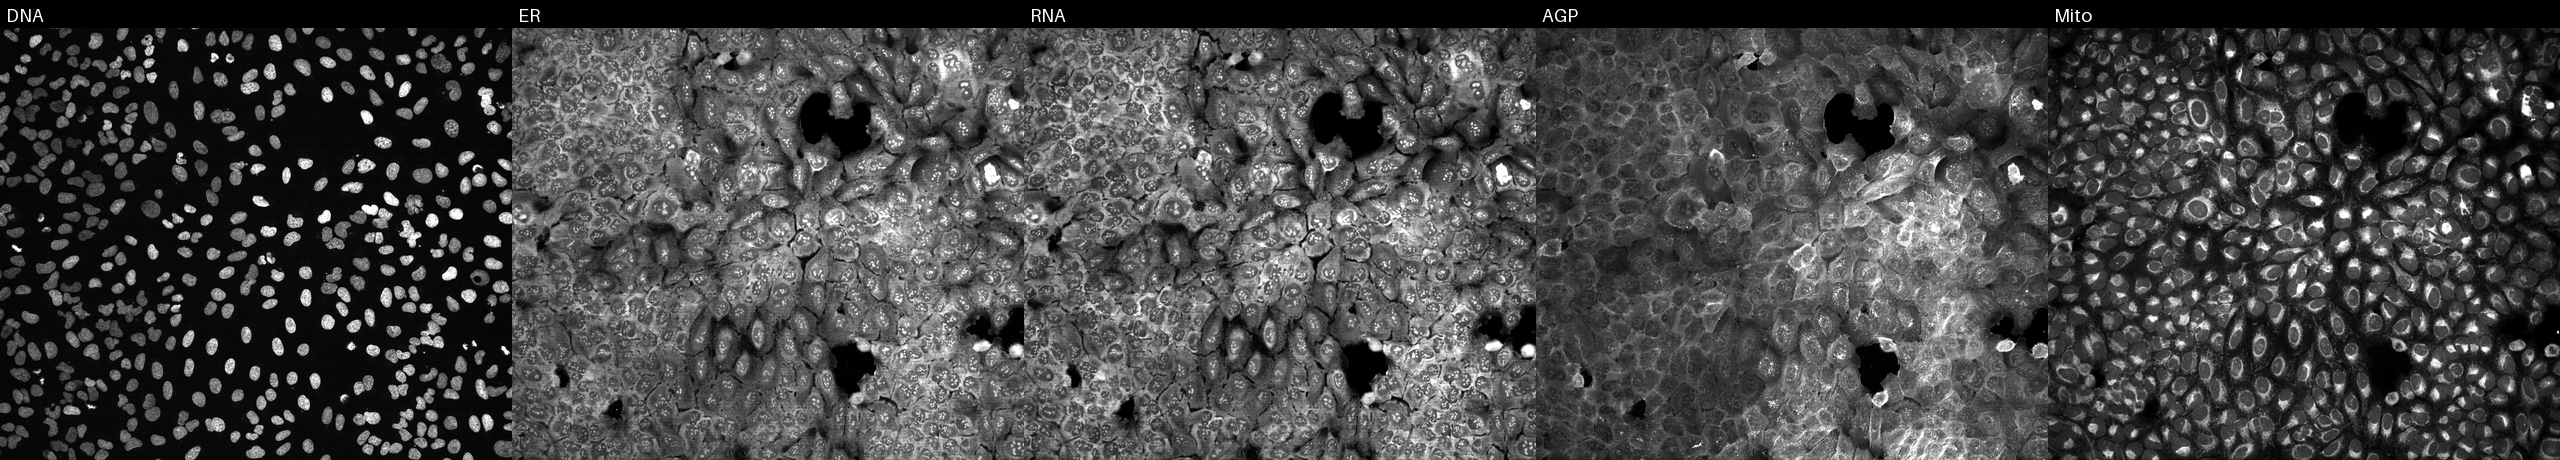
Five-channel Cell Painting image of U2OS cells following CRISPR knockout of ABHD2. The five panels, left to right, show DNA (nuclei); ER (endoplasmic reticulum); RNA (nucleoli and cytoplasmic RNA); AGP (actin cytoskeleton, Golgi, and plasma membrane); Mito (mitochondria). Source 13, plate CP-CC9-R6-19, well I06.